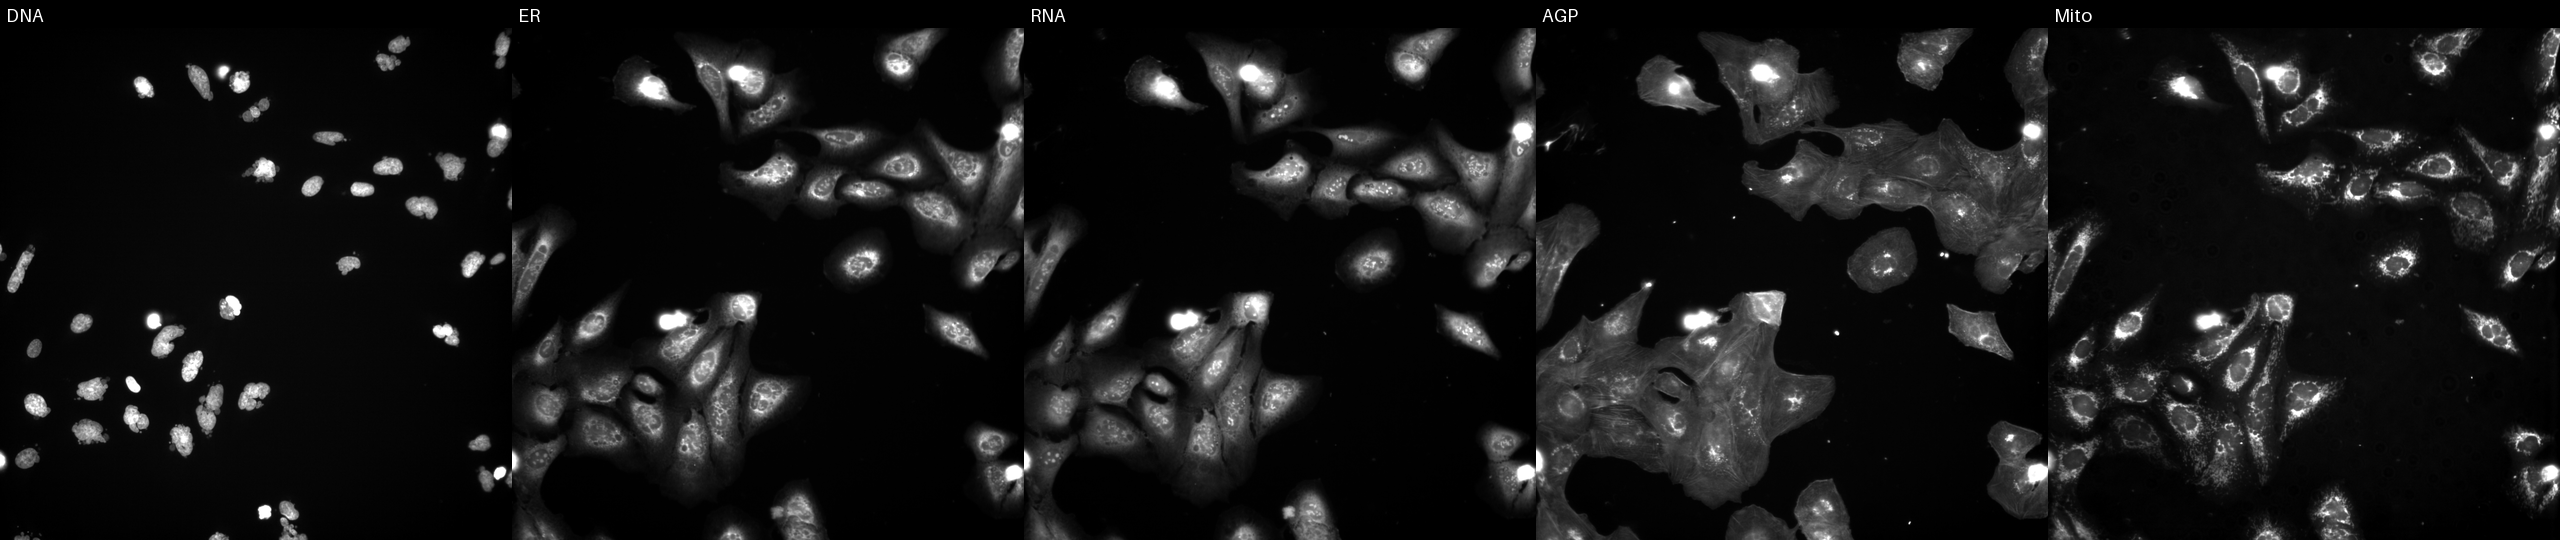
Five-channel Cell Painting image of U2OS cells exposed to the positive-control compound AMG900. Channels (left→right): Hoechst 33342, concanavalin A, SYTO 14, phalloidin and WGA, MitoTracker. Source 3, plate BR5867a3, well N24.